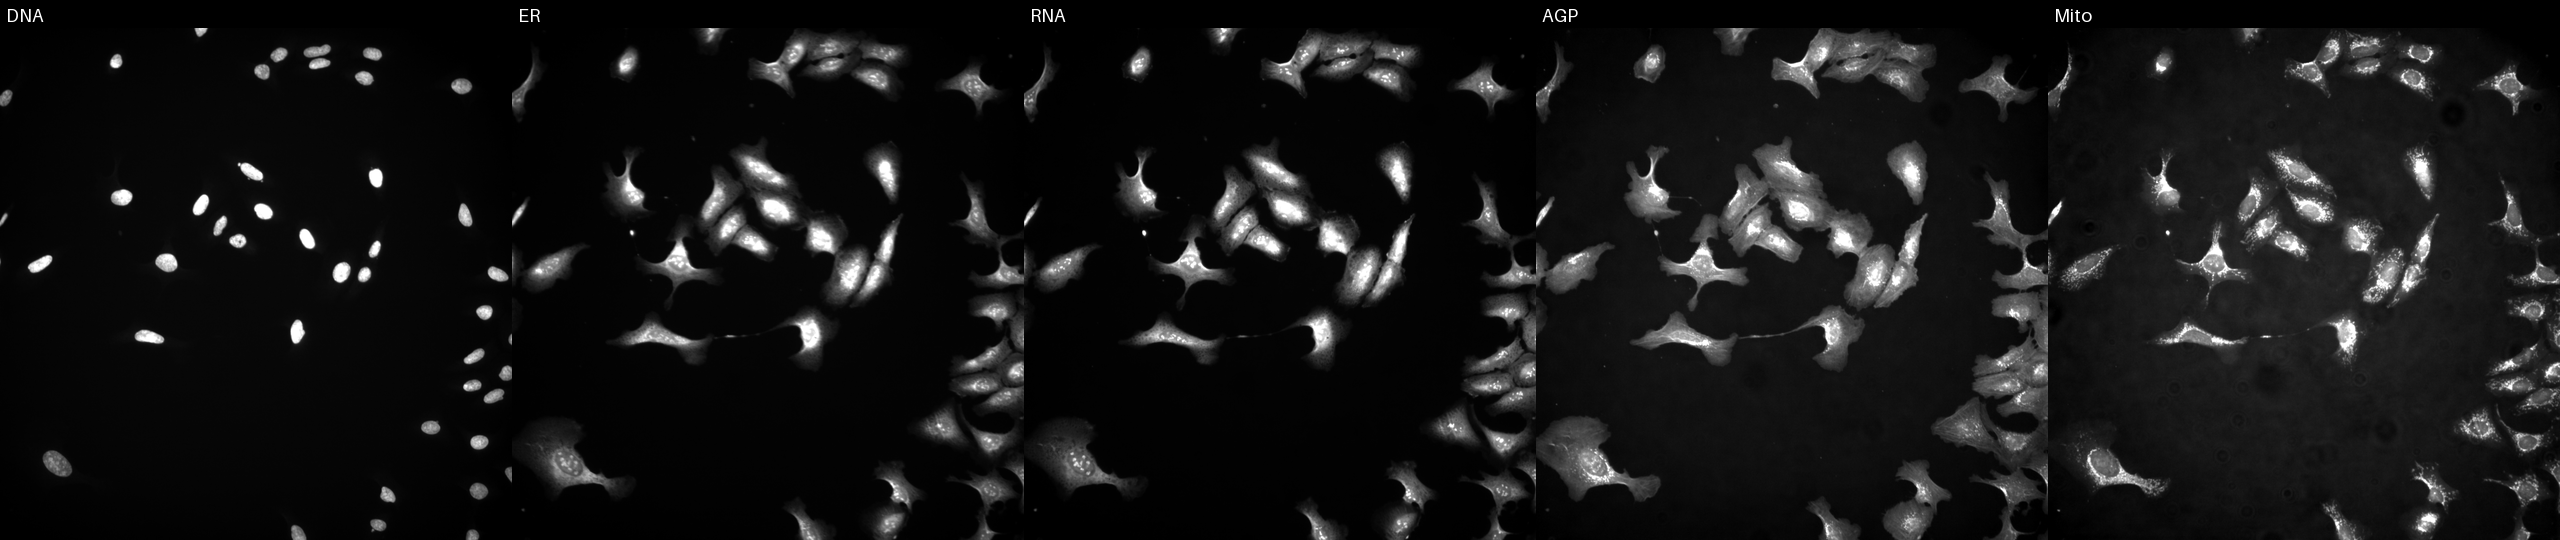
This image strip shows the five Cell Painting channels for a single field of U2OS cells with TBC1D9B overexpressed (ORF) (JUMP id JCP2022_914730). The five panels, left to right, show DNA, ER, RNA, AGP, and Mito.